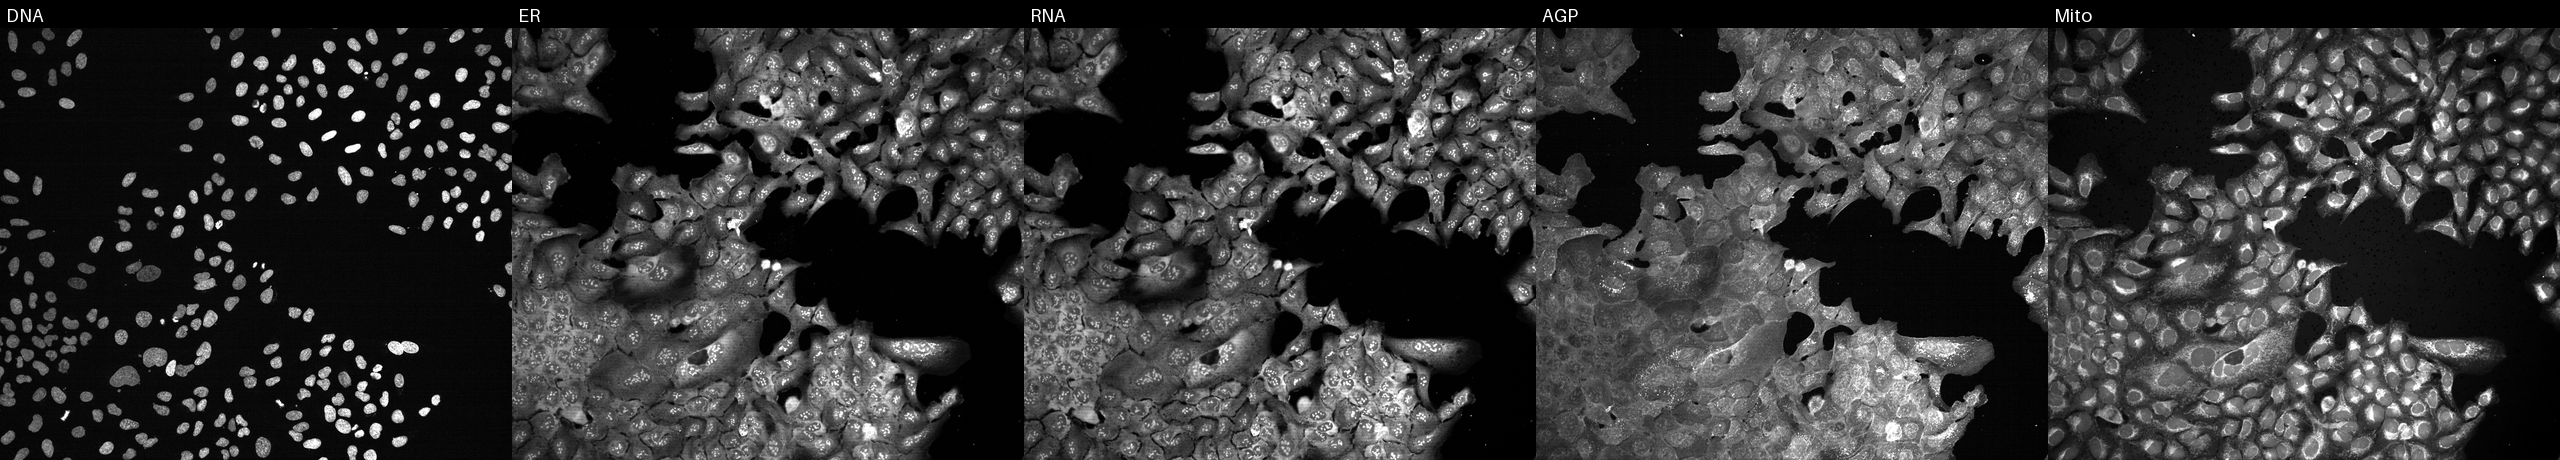
U2OS cells, Cell Painting assay, CRISPR-edited to disrupt CLEC1B. Channels (left→right): DNA (nuclei); ER (endoplasmic reticulum); RNA (nucleoli and cytoplasmic RNA); AGP (actin cytoskeleton, Golgi, and plasma membrane); Mito (mitochondria). Each panel is percentile-stretched 16-bit fluorescence.